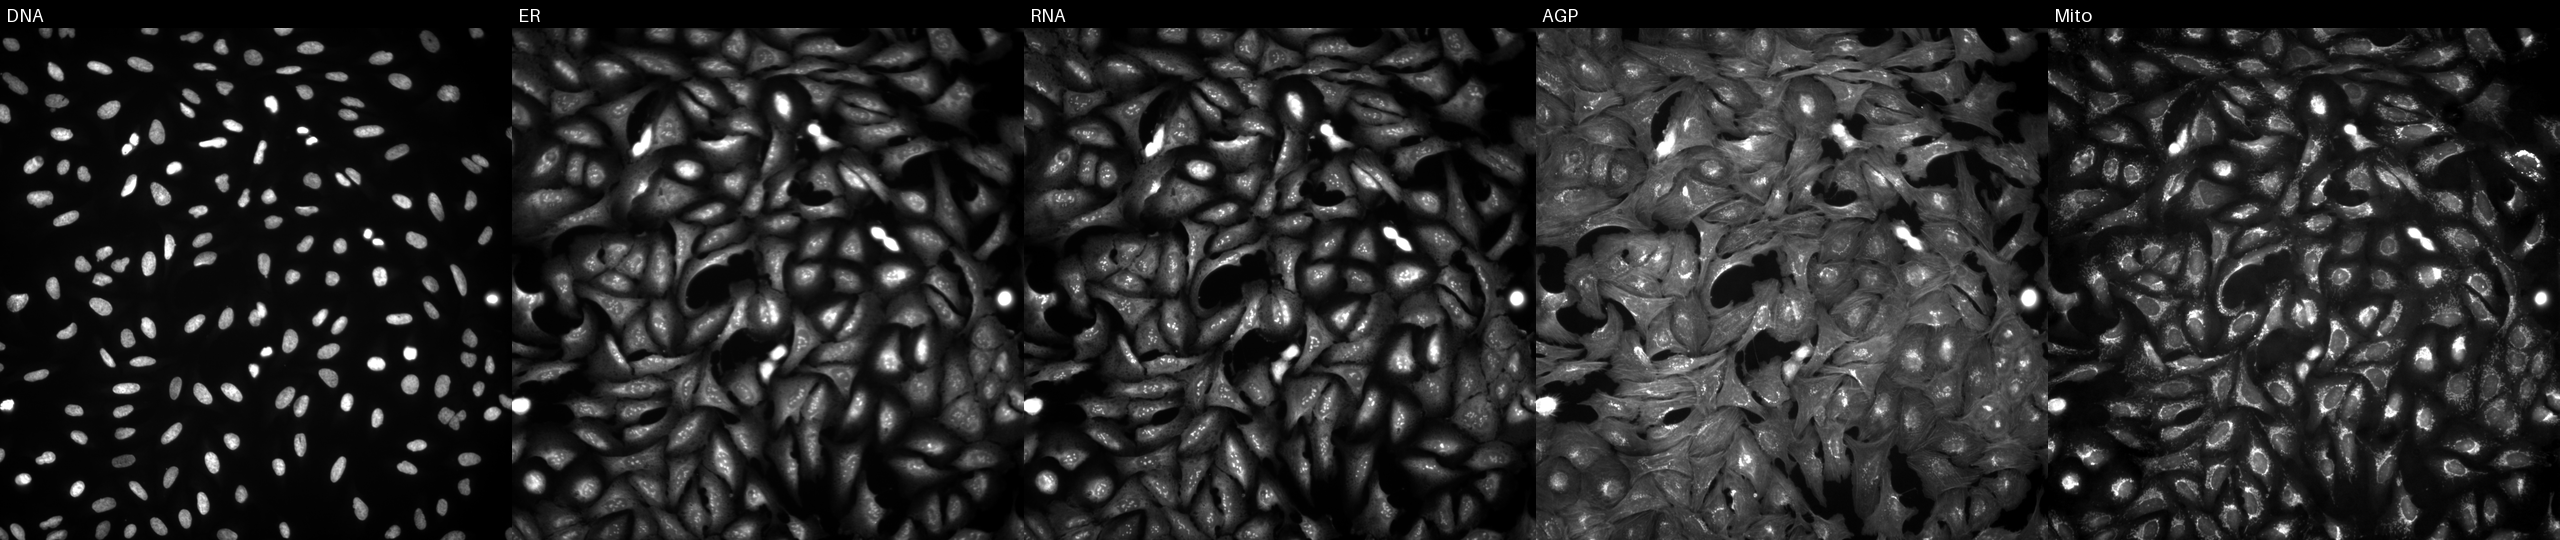
High-content fluorescence microscopy (Cell Painting). Cell line: U2OS. Perturbation: overexpressing DEFB127 via ORF transduction. The five panels, left to right, show DNA (nuclei); ER (endoplasmic reticulum); RNA (nucleoli and cytoplasmic RNA); AGP (actin cytoskeleton, Golgi, and plasma membrane); Mito (mitochondria). Source 4, plate BR00124784, well D13.